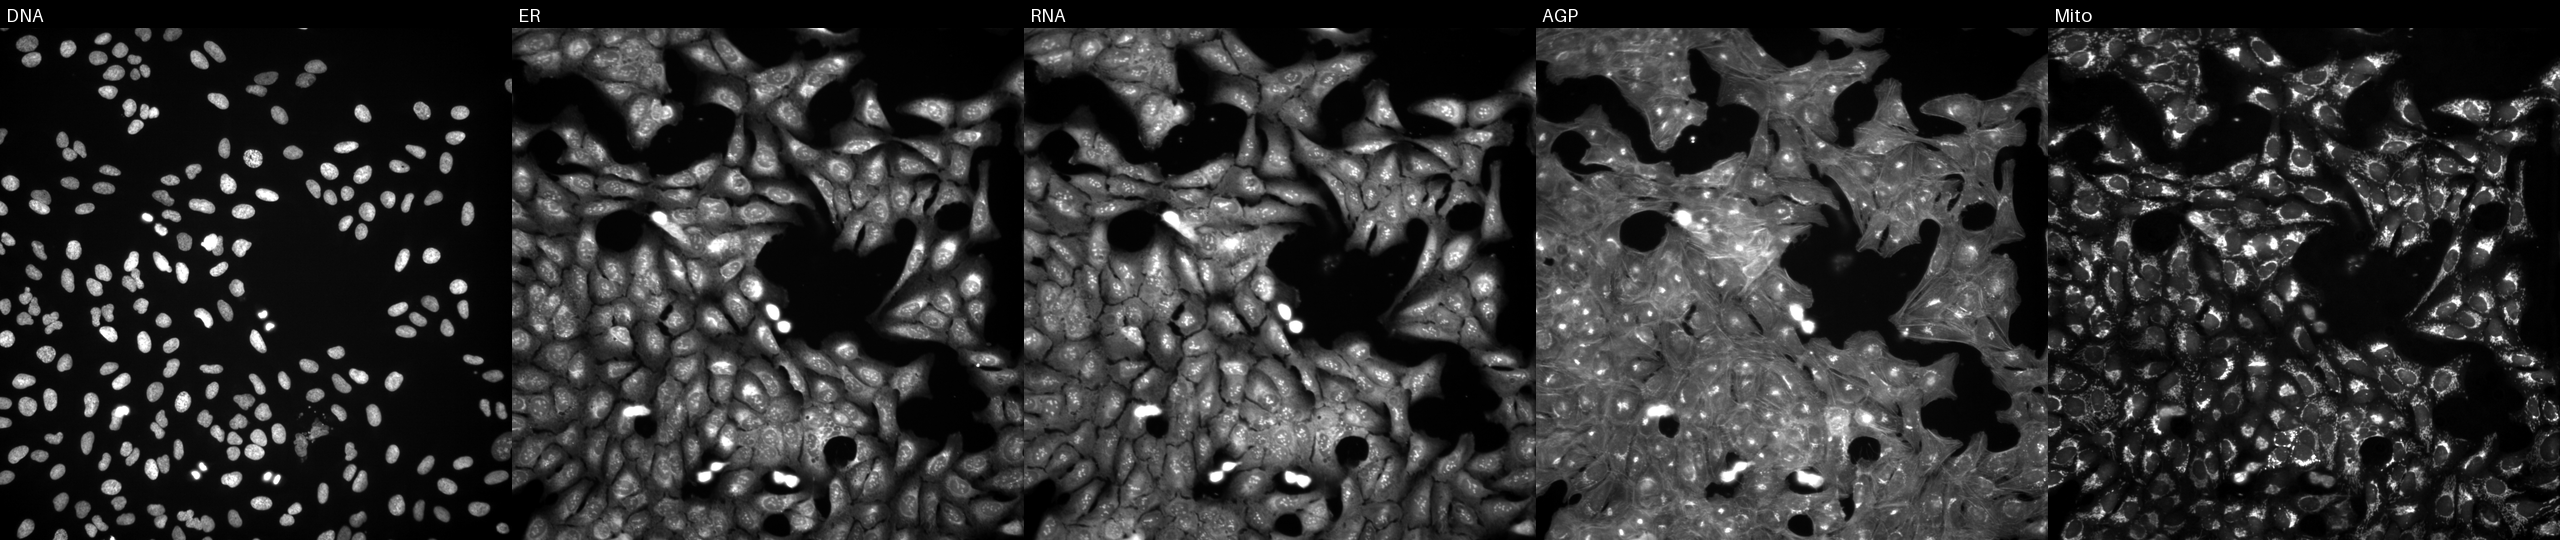
JUMP Cell Painting — COMPOUND plate. U2OS cells perturbed with a small-molecule compound (InChIKey PWOYTOJENKQKAJ-UHFFFAOYSA-N). The five panels, left to right, show DNA (nuclei); ER (endoplasmic reticulum); RNA (nucleoli and cytoplasmic RNA); AGP (actin cytoskeleton, Golgi, and plasma membrane); Mito (mitochondria). Source 3, plate BR5867b3, well H08.